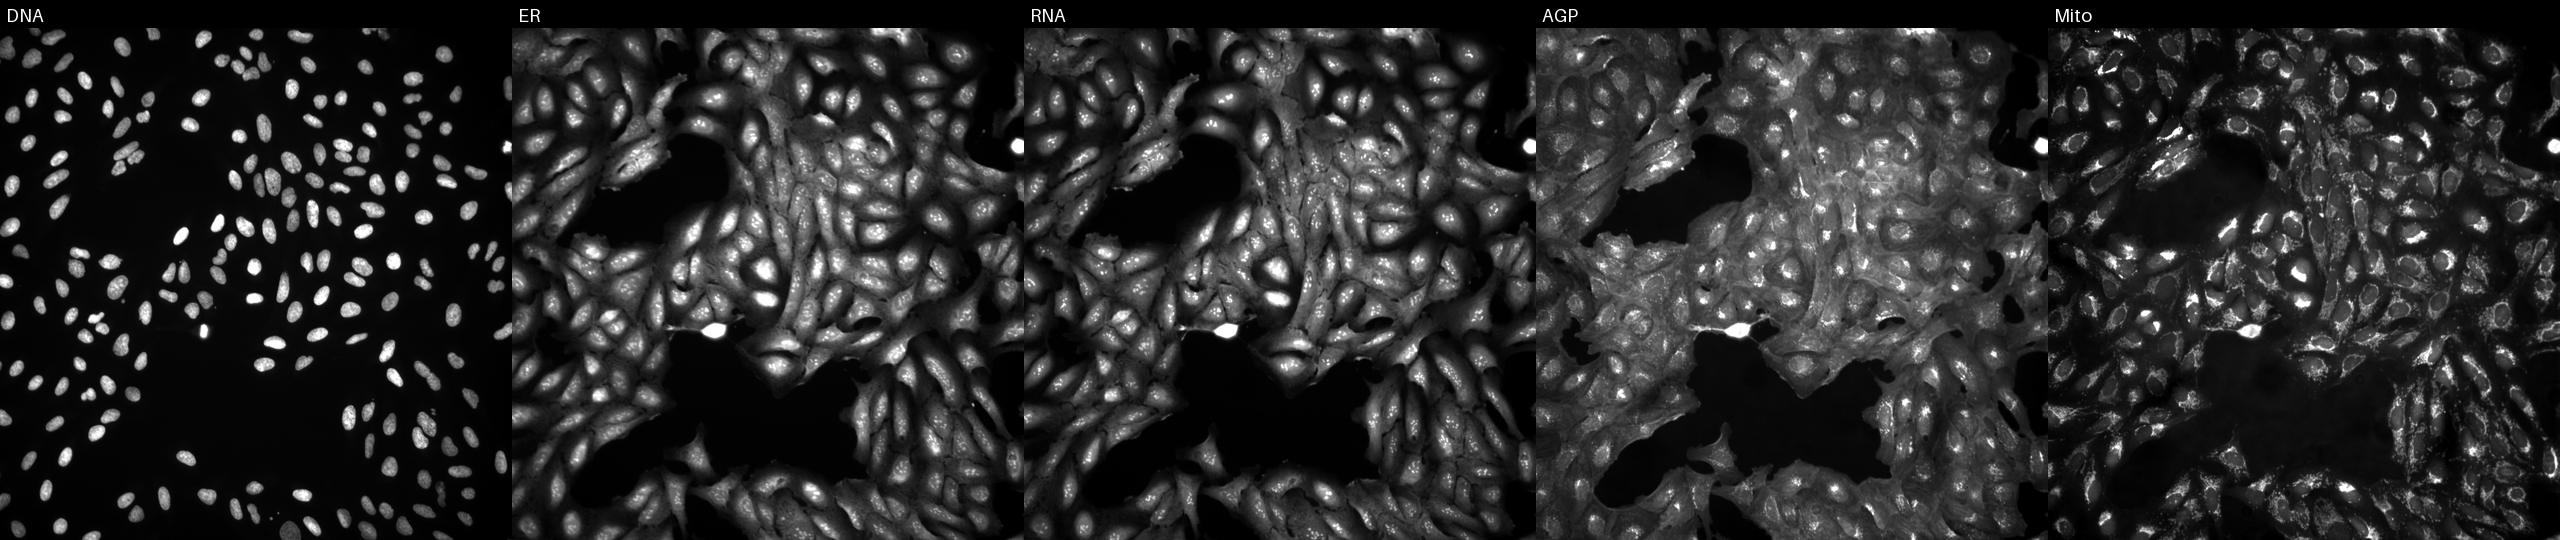
Channels (left→right): DNA (nuclei); ER (endoplasmic reticulum); RNA (nucleoli and cytoplasmic RNA); AGP (actin cytoskeleton, Golgi, and plasma membrane); Mito (mitochondria). U2OS osteosarcoma cells untreated (empty-well control) (JUMP id JCP2022_999999). Cell Painting assay, JUMP-CP dataset. Source 4, plate BR00123946, well K02.